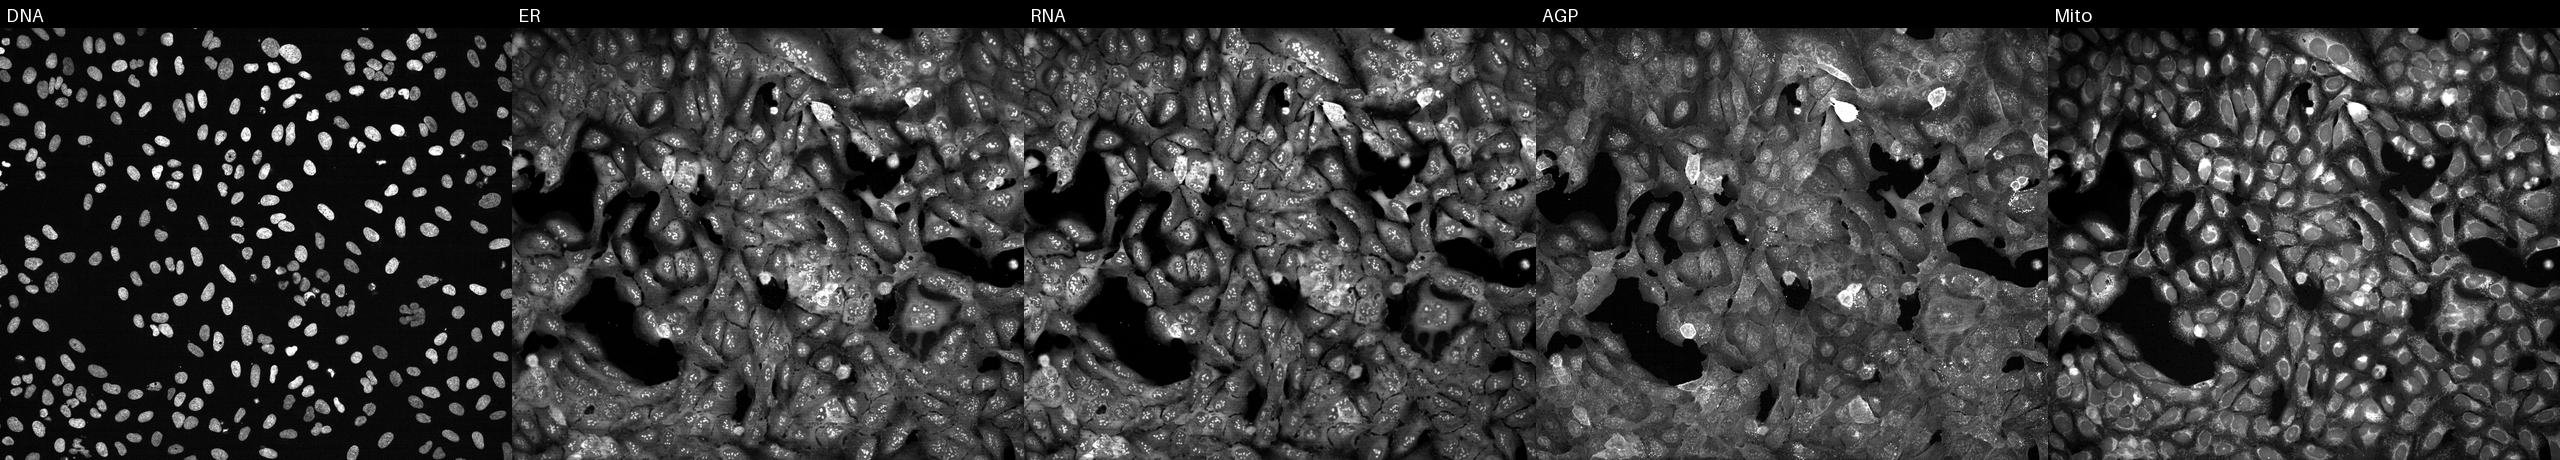
The five panels, left to right, show DNA (nuclei); ER (endoplasmic reticulum); RNA (nucleoli and cytoplasmic RNA); AGP (actin cytoskeleton, Golgi, and plasma membrane); Mito (mitochondria). U2OS osteosarcoma cells with NLRP2 knocked out by CRISPR (JUMP id JCP2022_804606). Cell Painting assay, JUMP-CP dataset.